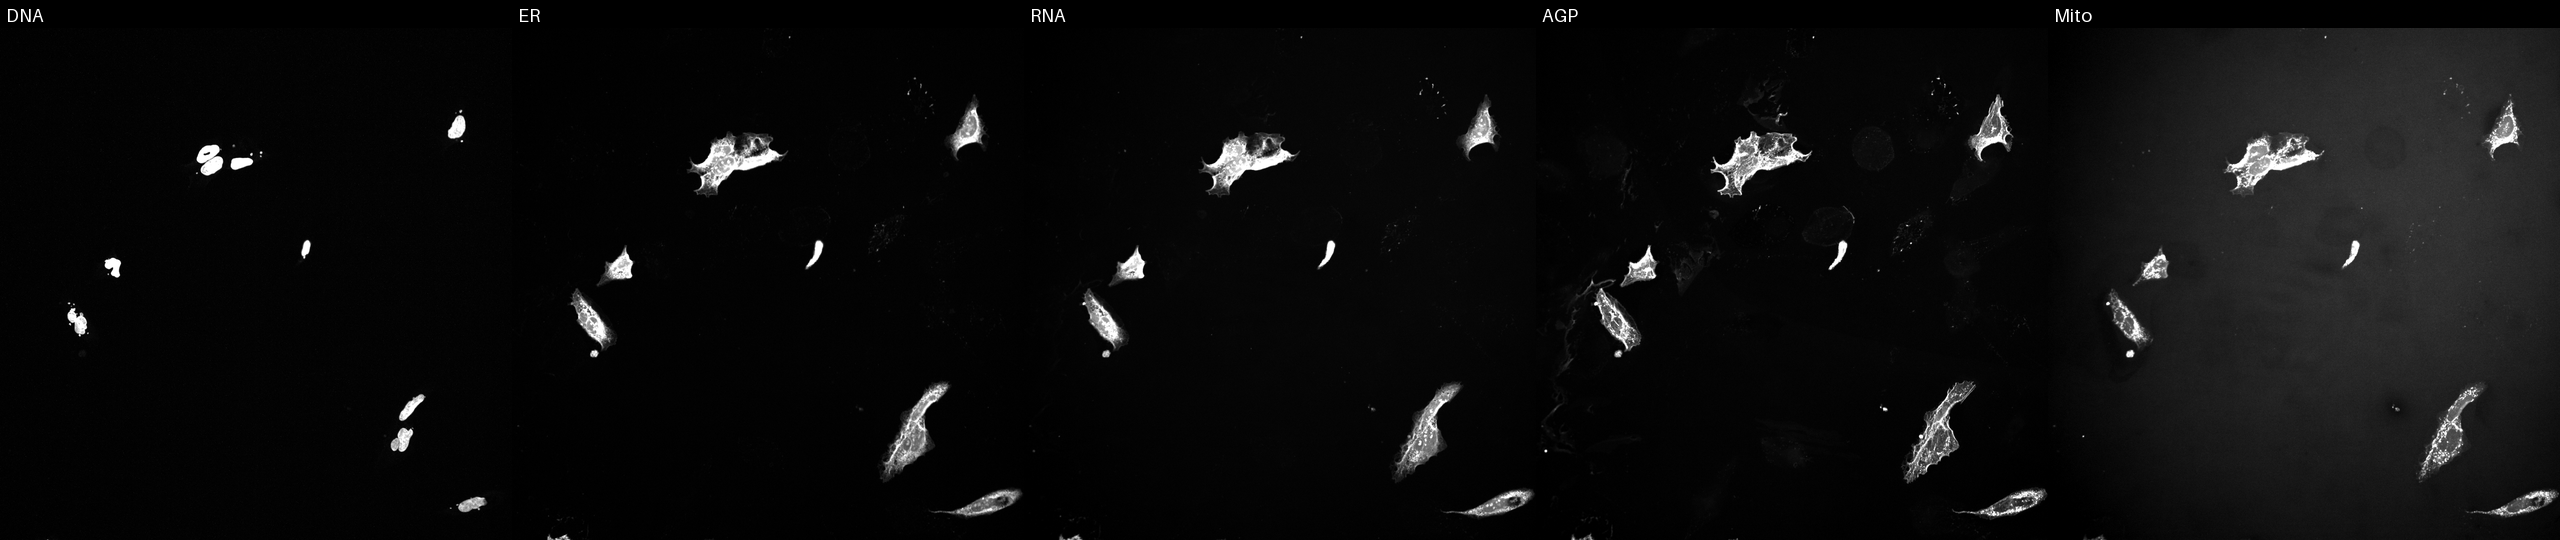
This image strip shows the five Cell Painting channels for a single field of U2OS cells treated with a small-molecule compound (InChIKey QTBWCSQGBMPECM-UHFFFAOYSA-N) (JUMP id JCP2022_075694). Panels show, left to right, DNA (nuclei); ER (endoplasmic reticulum); RNA (nucleoli and cytoplasmic RNA); AGP (actin cytoskeleton, Golgi, and plasma membrane); Mito (mitochondria).